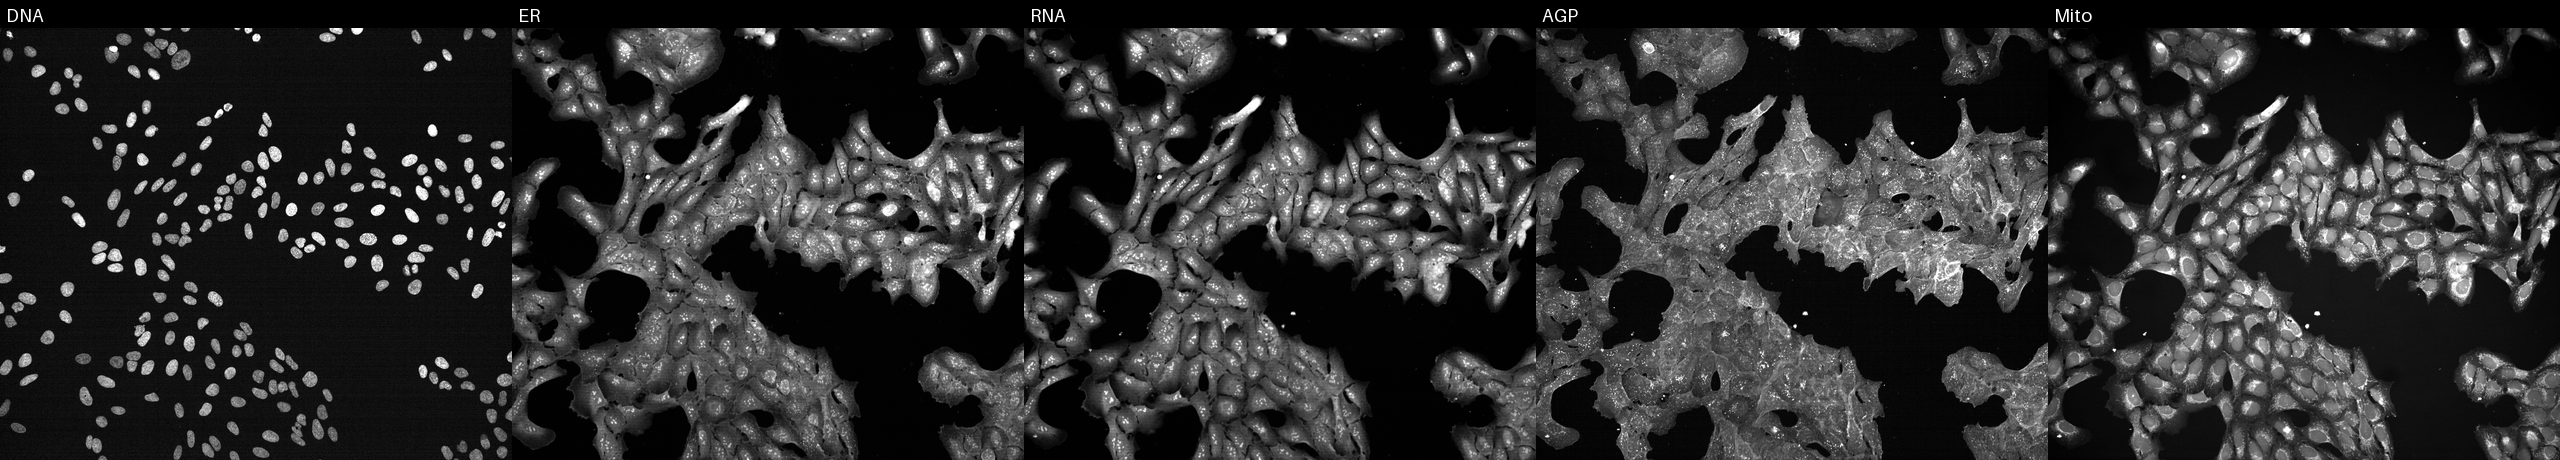
U2OS cells, Cell Painting assay, treated with a small-molecule compound (InChIKey RAHBGWKEPAQNFF-UHFFFAOYSA-N) [SMILES: CC1(C)CNc2cc(NC(=O)c3ccc[nH]c3=NCc3ccncc3)ccc21]. The five panels, left to right, show DNA, ER, RNA, AGP, and Mito. Each panel is percentile-stretched 16-bit fluorescence.